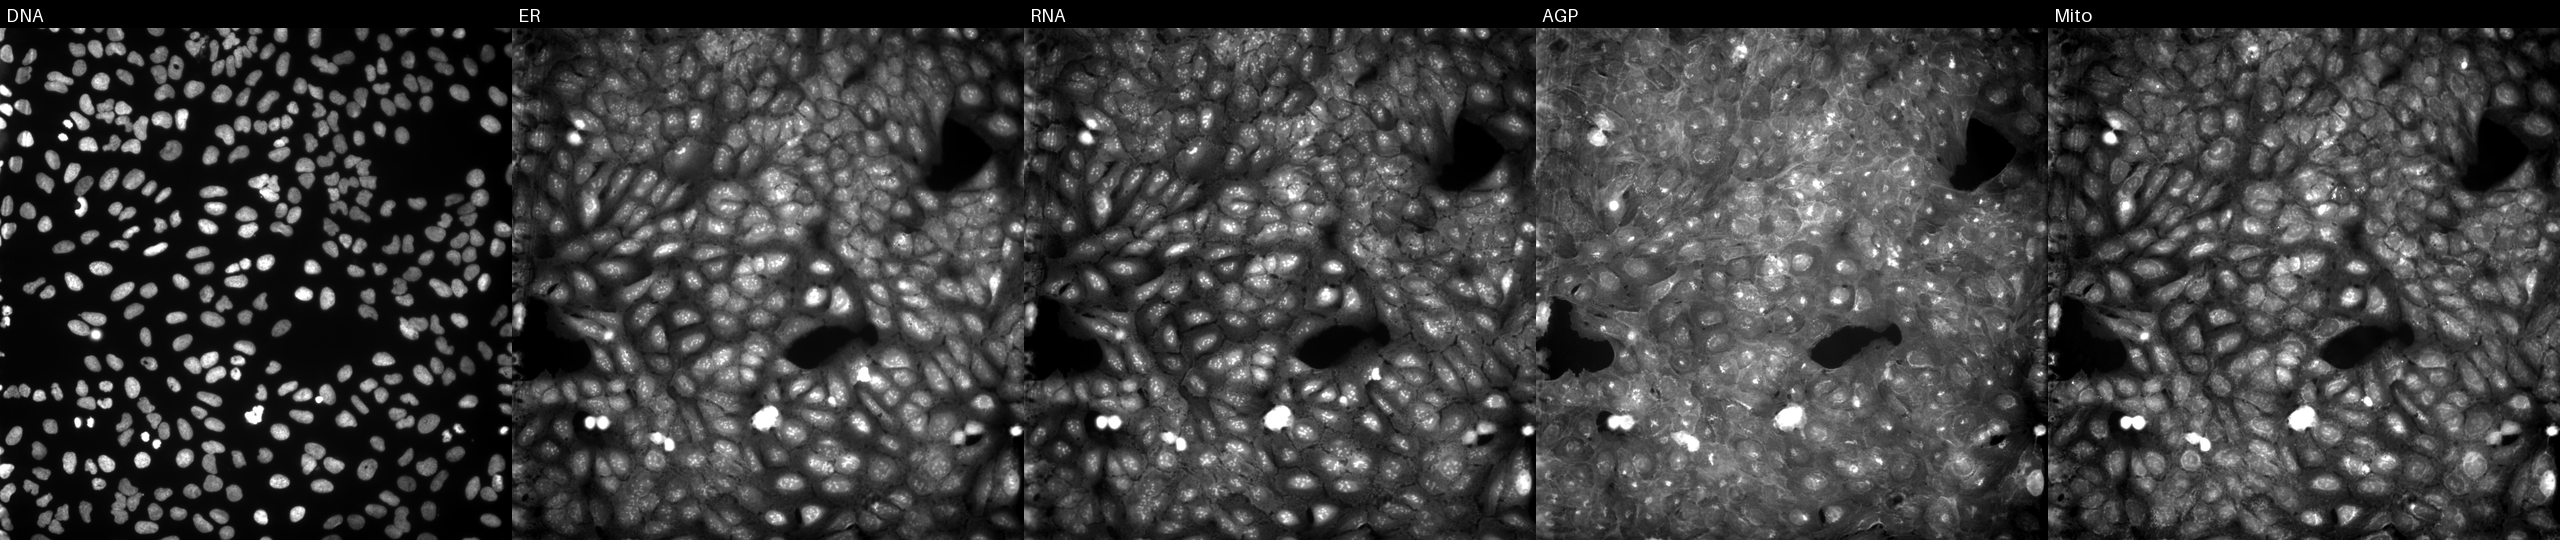
From left to right: Hoechst 33342, concanavalin A, SYTO 14, phalloidin and WGA, MitoTracker. U2OS osteosarcoma cells exposed to DMSO alone as a negative control (JUMP id JCP2022_033924). Cell Painting assay, JUMP-CP dataset. Source 9, plate GR00003382, well G23.